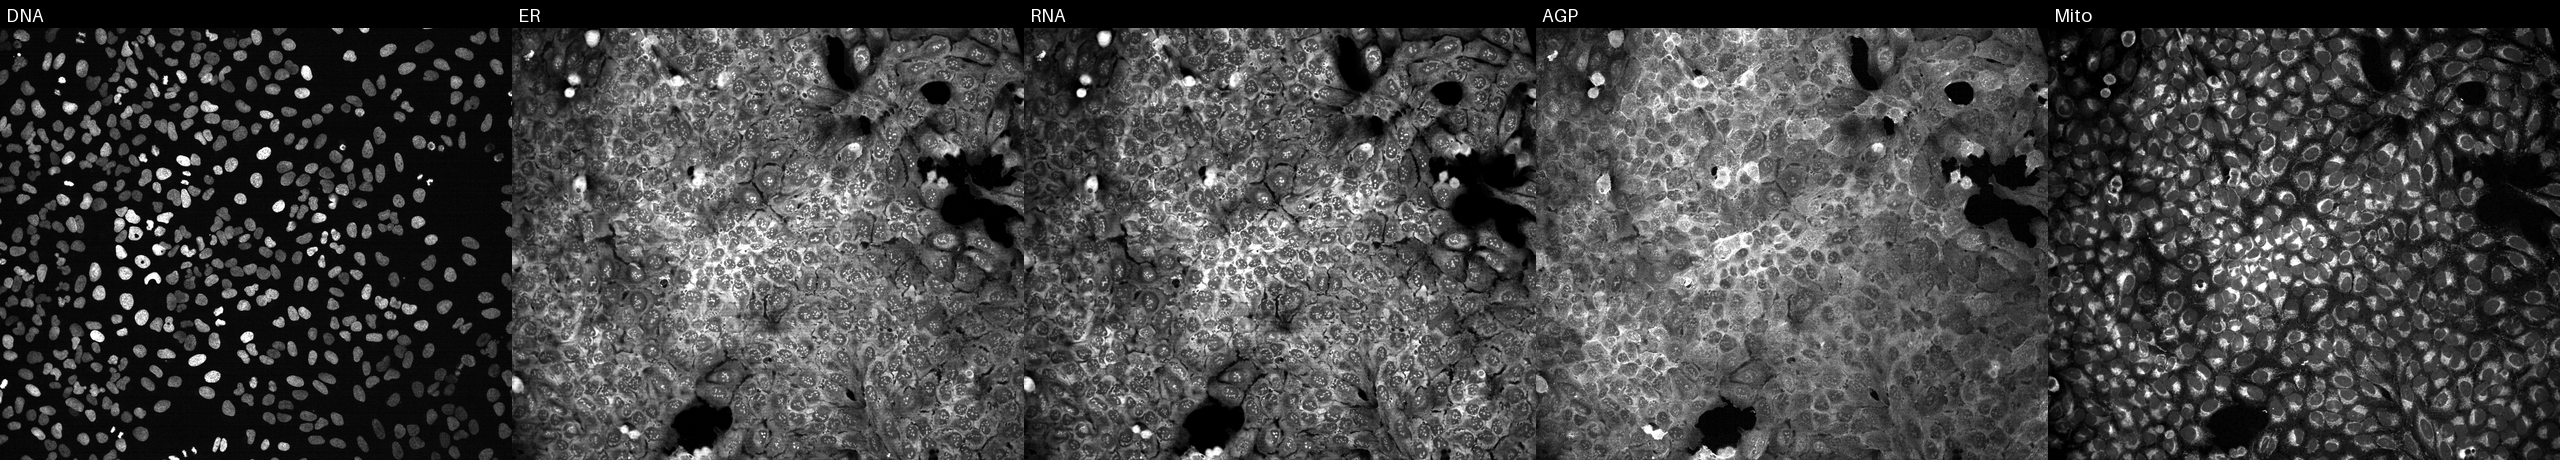
Panels show, left to right, DNA, ER, RNA, AGP, and Mito. U2OS osteosarcoma cells exposed to DMSO alone as a negative control. Cell Painting assay, JUMP-CP dataset.